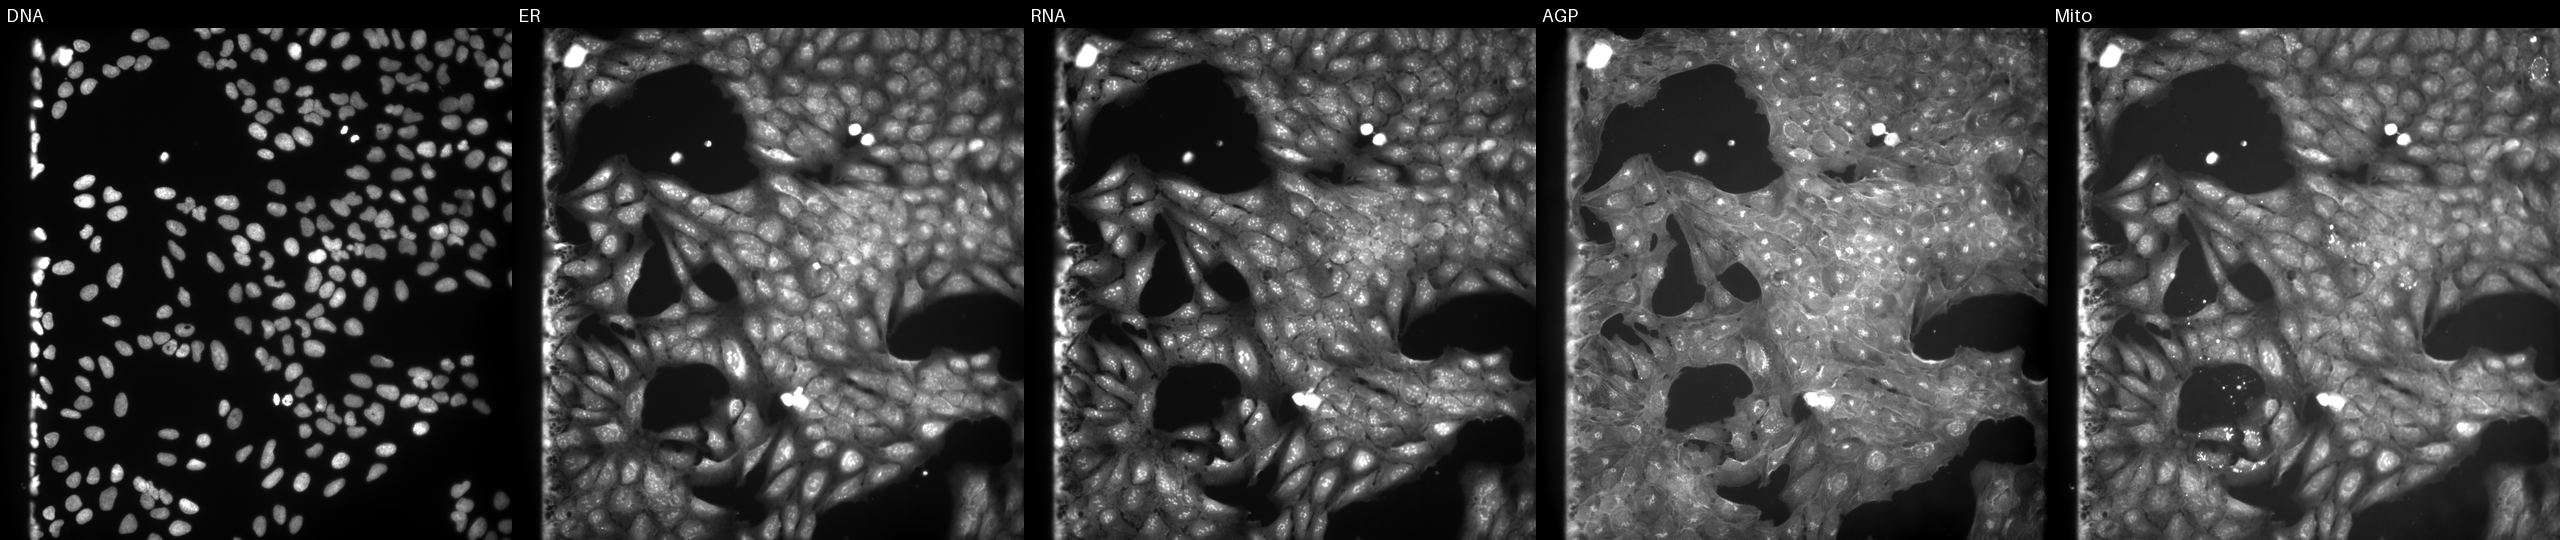
High-content fluorescence microscopy (Cell Painting). Cell line: U2OS. Perturbation: exposed to a small-molecule compound (InChIKey QKIPXSPXLPYYIO-UHFFFAOYSA-N). Panels show, left to right, DNA, ER, RNA, AGP, and Mito.